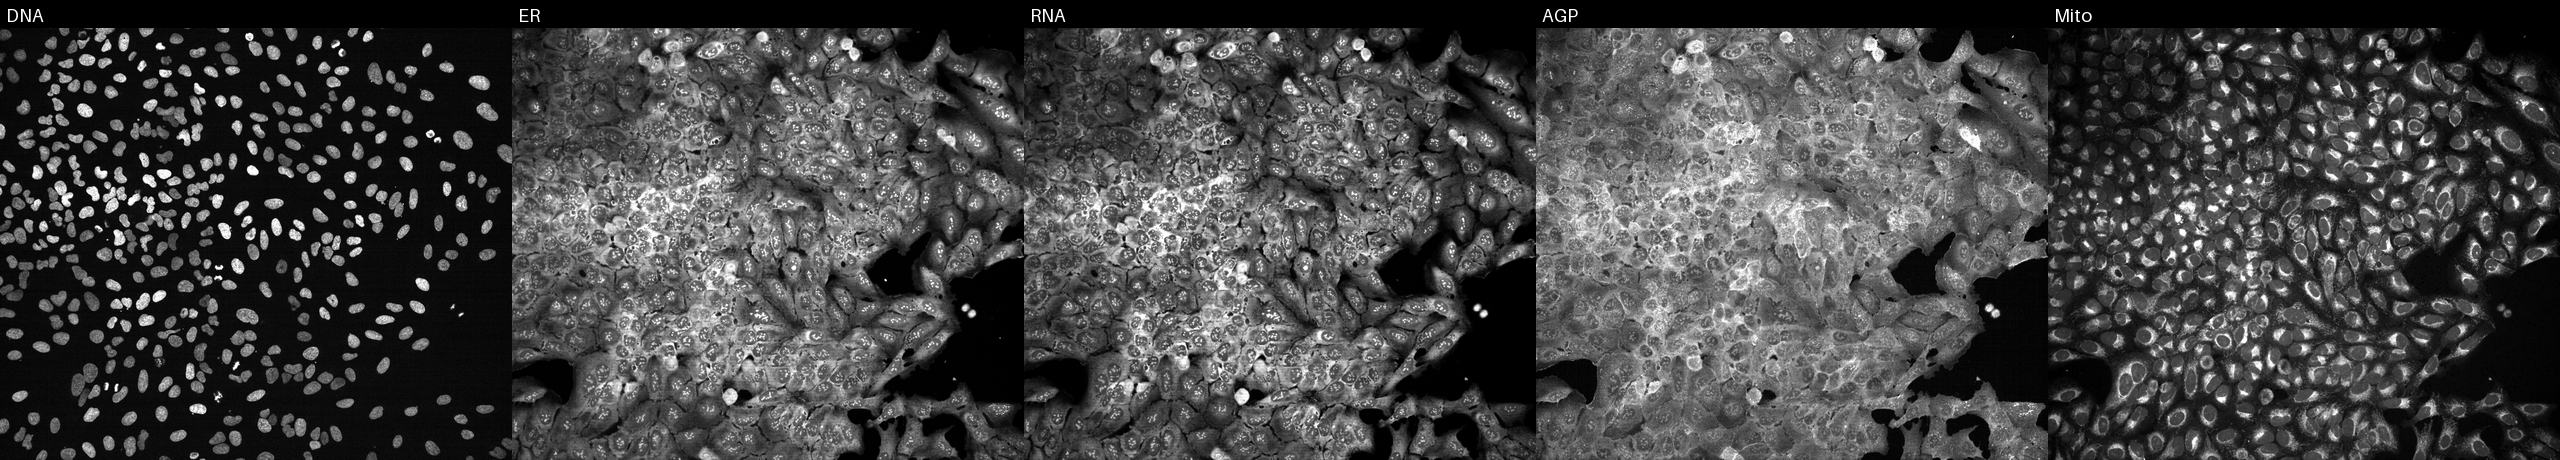
High-content fluorescence microscopy (Cell Painting). Cell line: U2OS. Perturbation: with PISD knocked out by CRISPR (JUMP id JCP2022_805182). Panels show, left to right, DNA (nuclei); ER (endoplasmic reticulum); RNA (nucleoli and cytoplasmic RNA); AGP (actin cytoskeleton, Golgi, and plasma membrane); Mito (mitochondria).